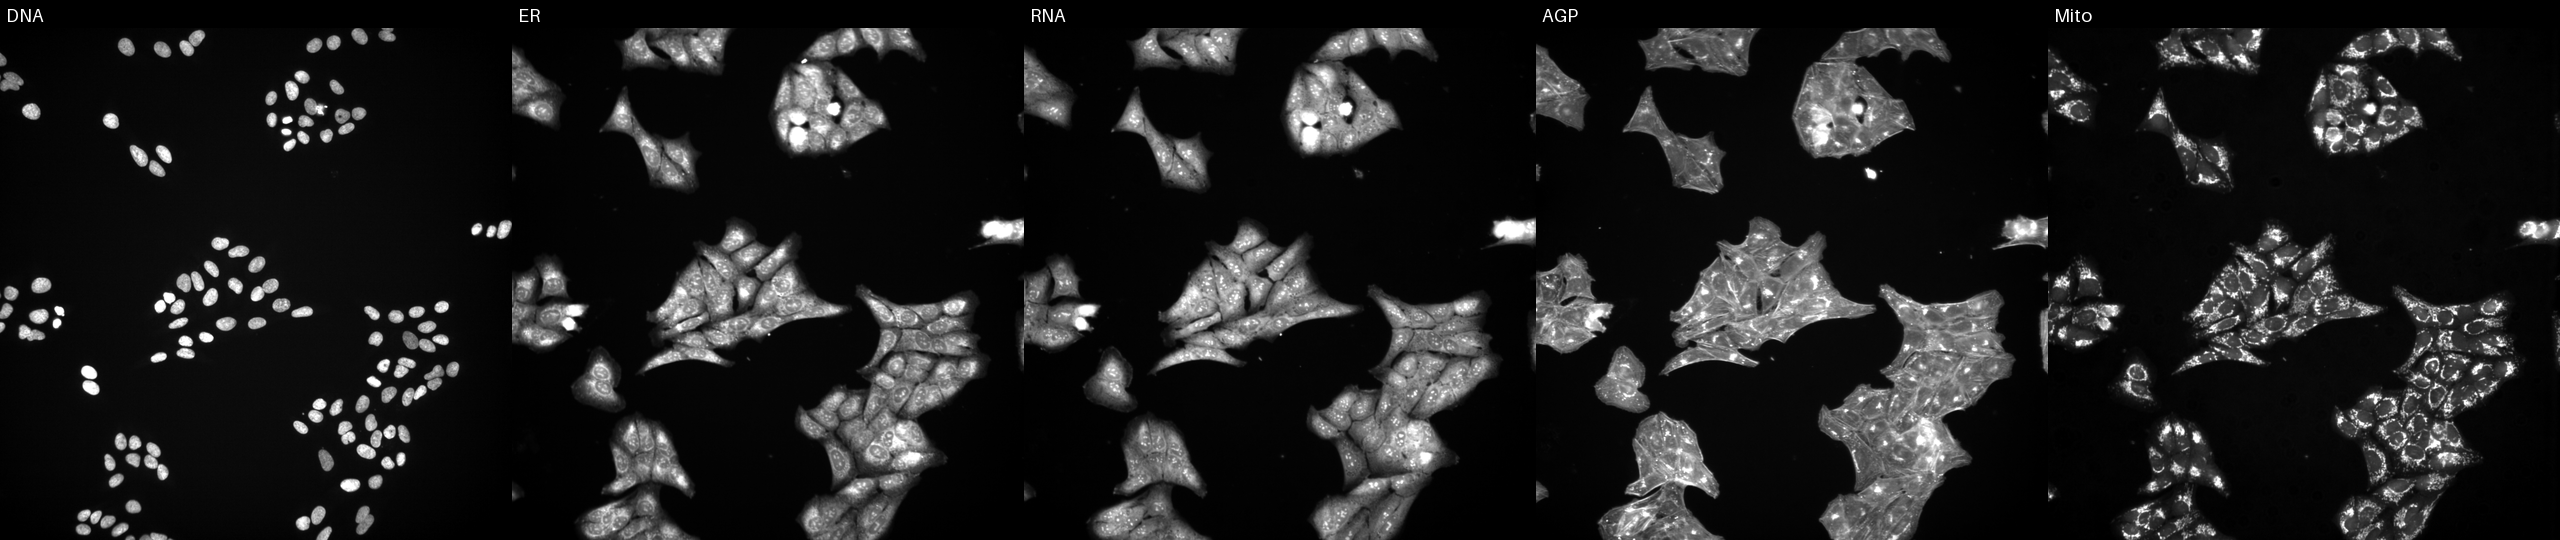
This image strip shows the five Cell Painting channels for a single field of U2OS cells treated with a small-molecule compound (InChIKey AECDBHGVIIRMOI-UHFFFAOYSA-N). From left to right: DNA, ER, RNA, AGP, and Mito.